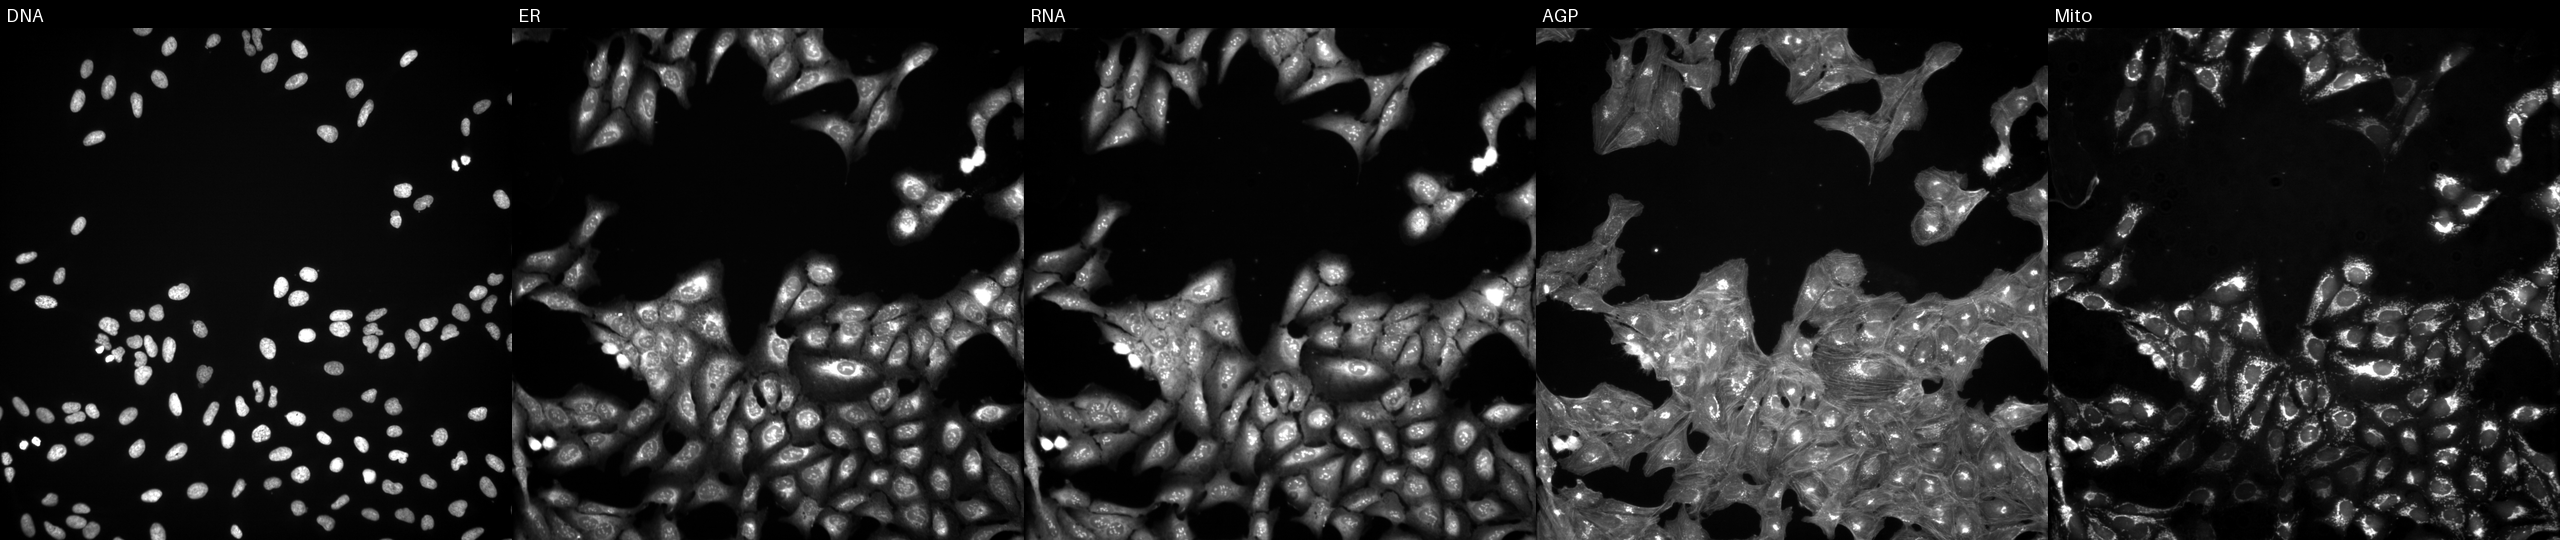
U2OS cells, Cell Painting assay, exposed to a small-molecule compound (InChIKey HBIPXRAXJYUKRA-UHFFFAOYSA-N). From left to right: DNA, ER, RNA, AGP, and Mito. Each panel is percentile-stretched 16-bit fluorescence. Source 3, plate BR5867b3, well L21.